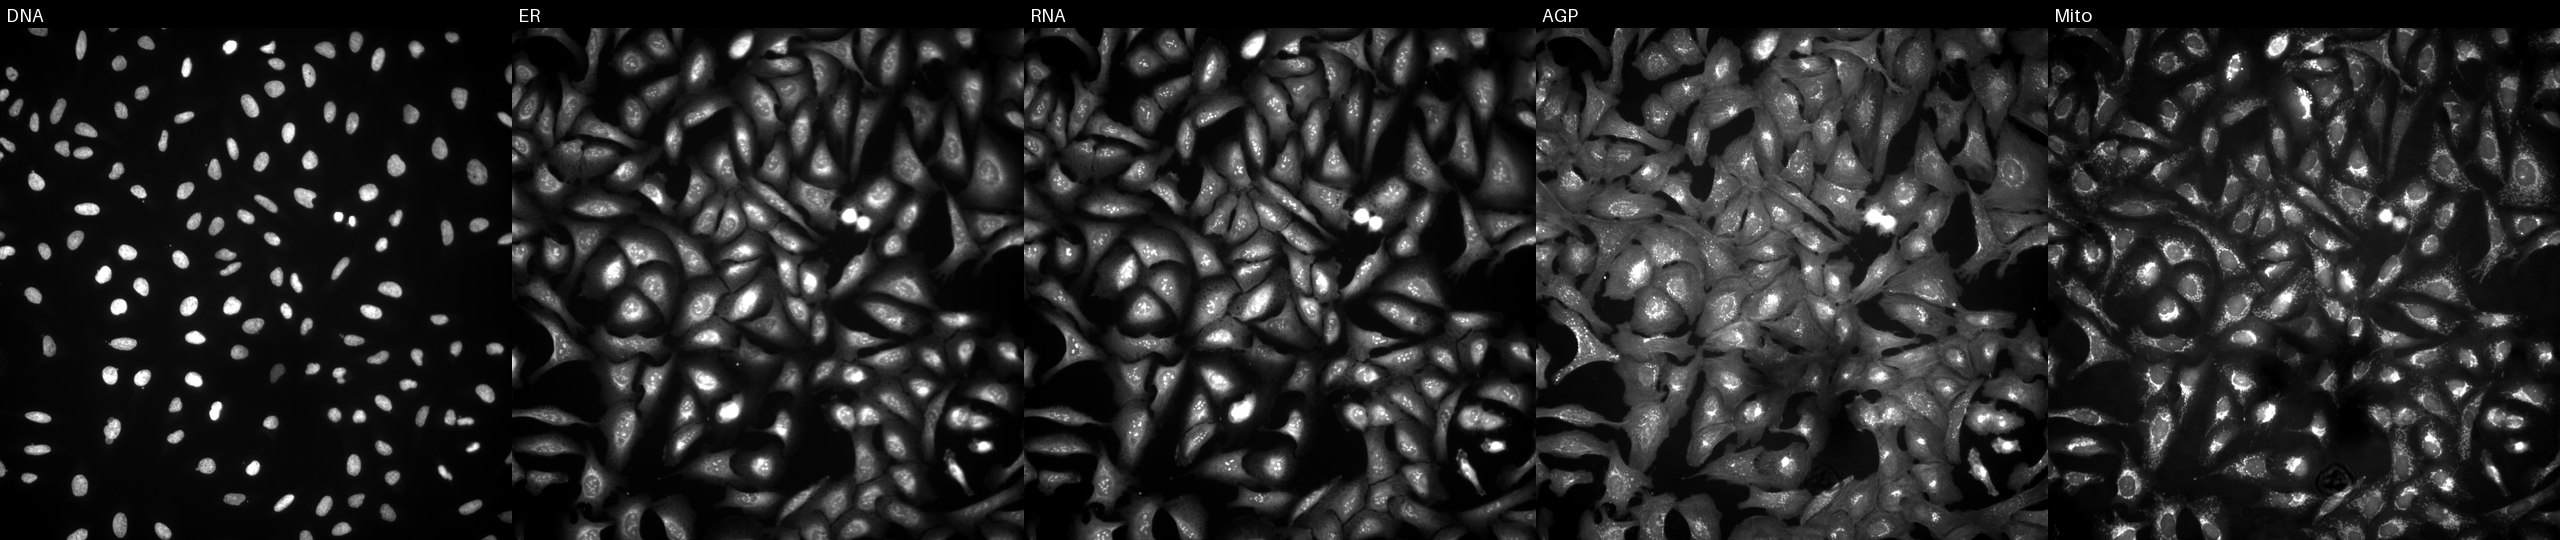
Five-channel Cell Painting image of U2OS cells with IGSF8 overexpressed (ORF). The five panels, left to right, show DNA, ER, RNA, AGP, and Mito.